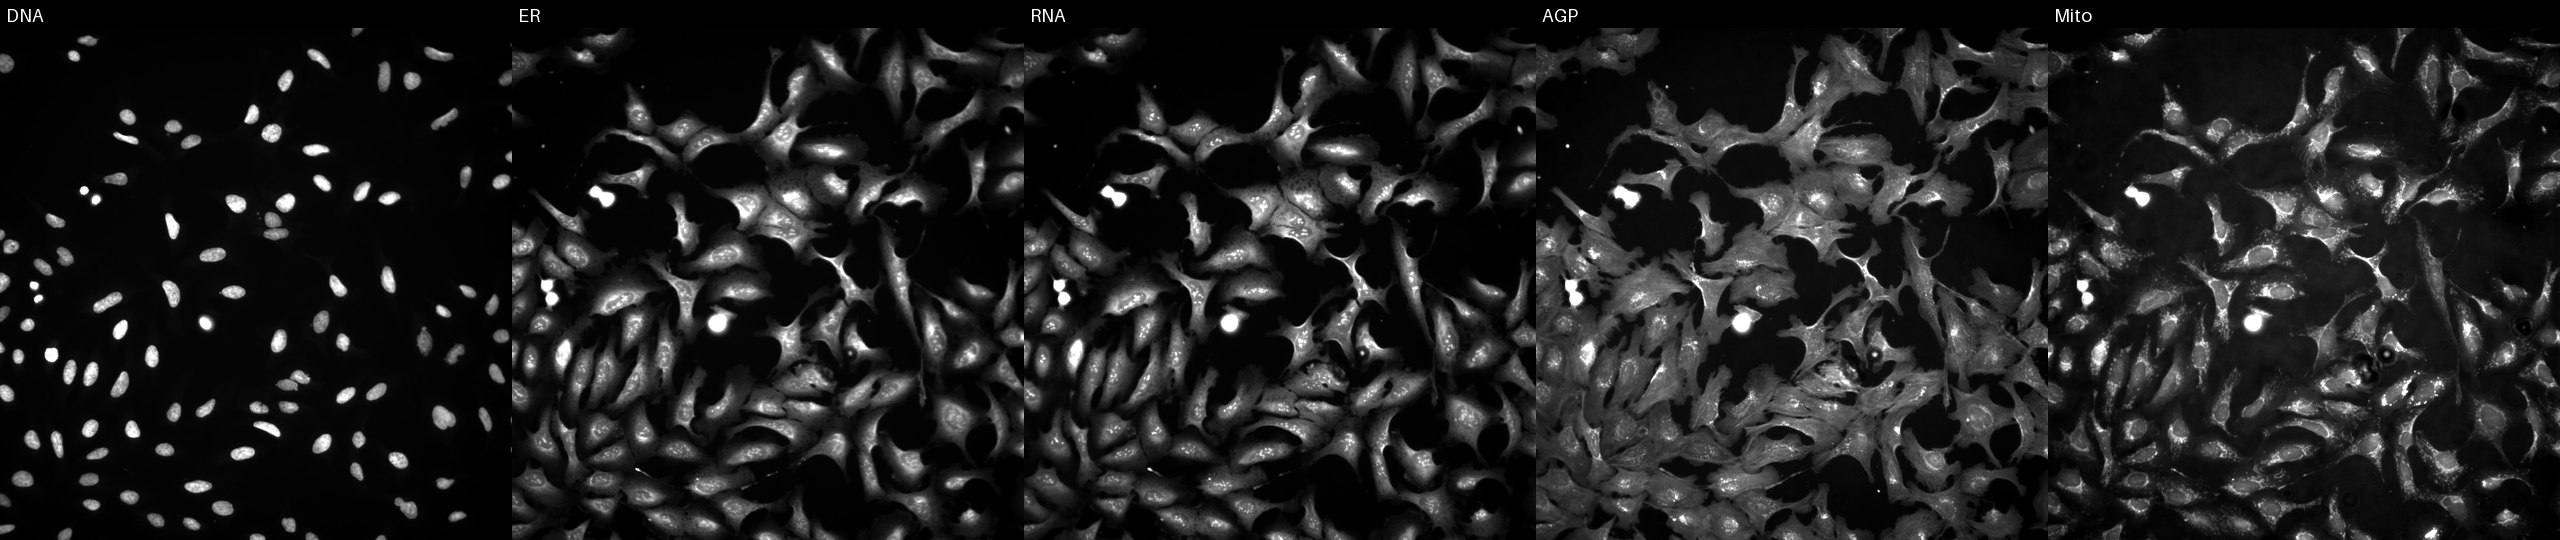
U2OS cells, Cell Painting assay, overexpressing PTPN11 via ORF transduction. Panels show, left to right, DNA (nuclei); ER (endoplasmic reticulum); RNA (nucleoli and cytoplasmic RNA); AGP (actin cytoskeleton, Golgi, and plasma membrane); Mito (mitochondria). Each panel is percentile-stretched 16-bit fluorescence. Source 4, plate BR00123945, well D20.